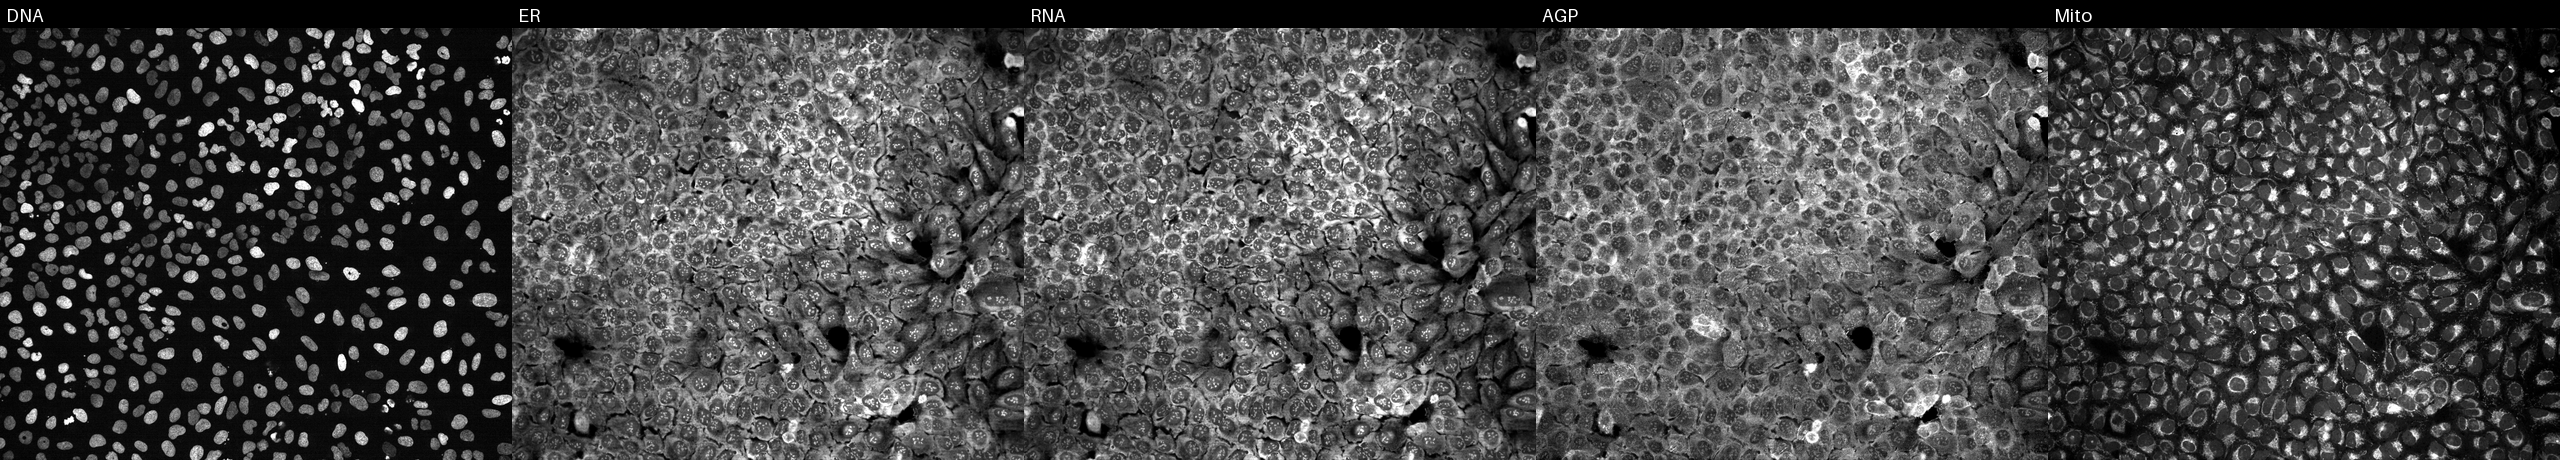
Five-channel Cell Painting image of U2OS cells following CRISPR knockout of ADCY5 (JUMP id JCP2022_800219). Panels show, left to right, DNA (nuclei); ER (endoplasmic reticulum); RNA (nucleoli and cytoplasmic RNA); AGP (actin cytoskeleton, Golgi, and plasma membrane); Mito (mitochondria).